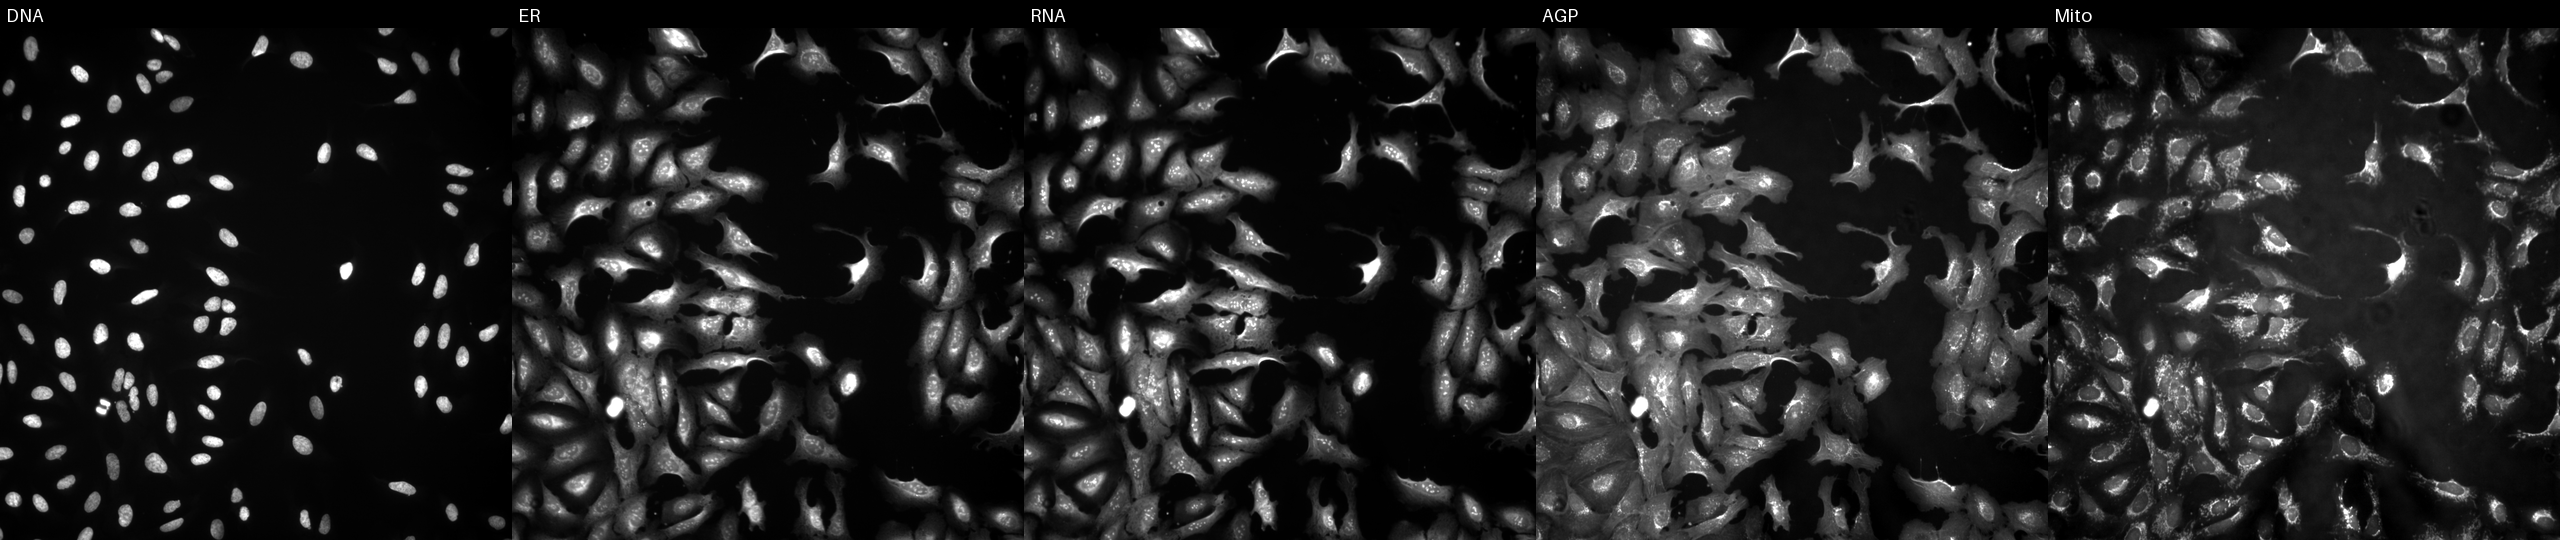
JUMP Cell Painting — ORF plate. U2OS cells overexpressing MTM1 via ORF transduction (JUMP id JCP2022_906180). From left to right: DNA, ER, RNA, AGP, and Mito.